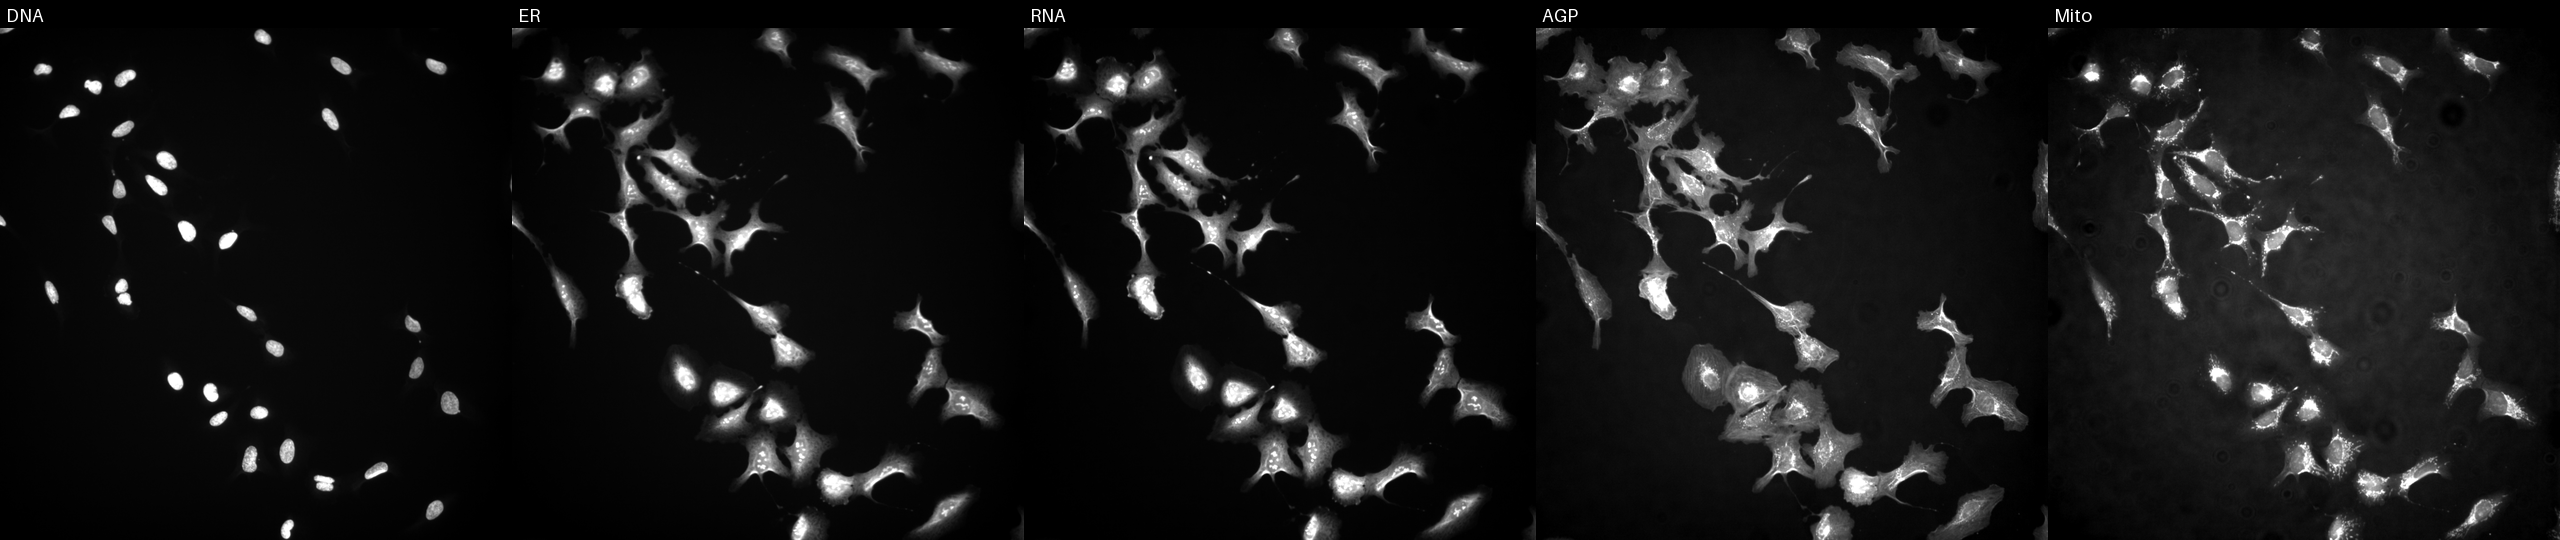
JUMP Cell Painting — ORF plate. U2OS cells overexpressing KDM1A via ORF transduction (JUMP id JCP2022_913133). The five panels, left to right, show DNA (nuclei); ER (endoplasmic reticulum); RNA (nucleoli and cytoplasmic RNA); AGP (actin cytoskeleton, Golgi, and plasma membrane); Mito (mitochondria).